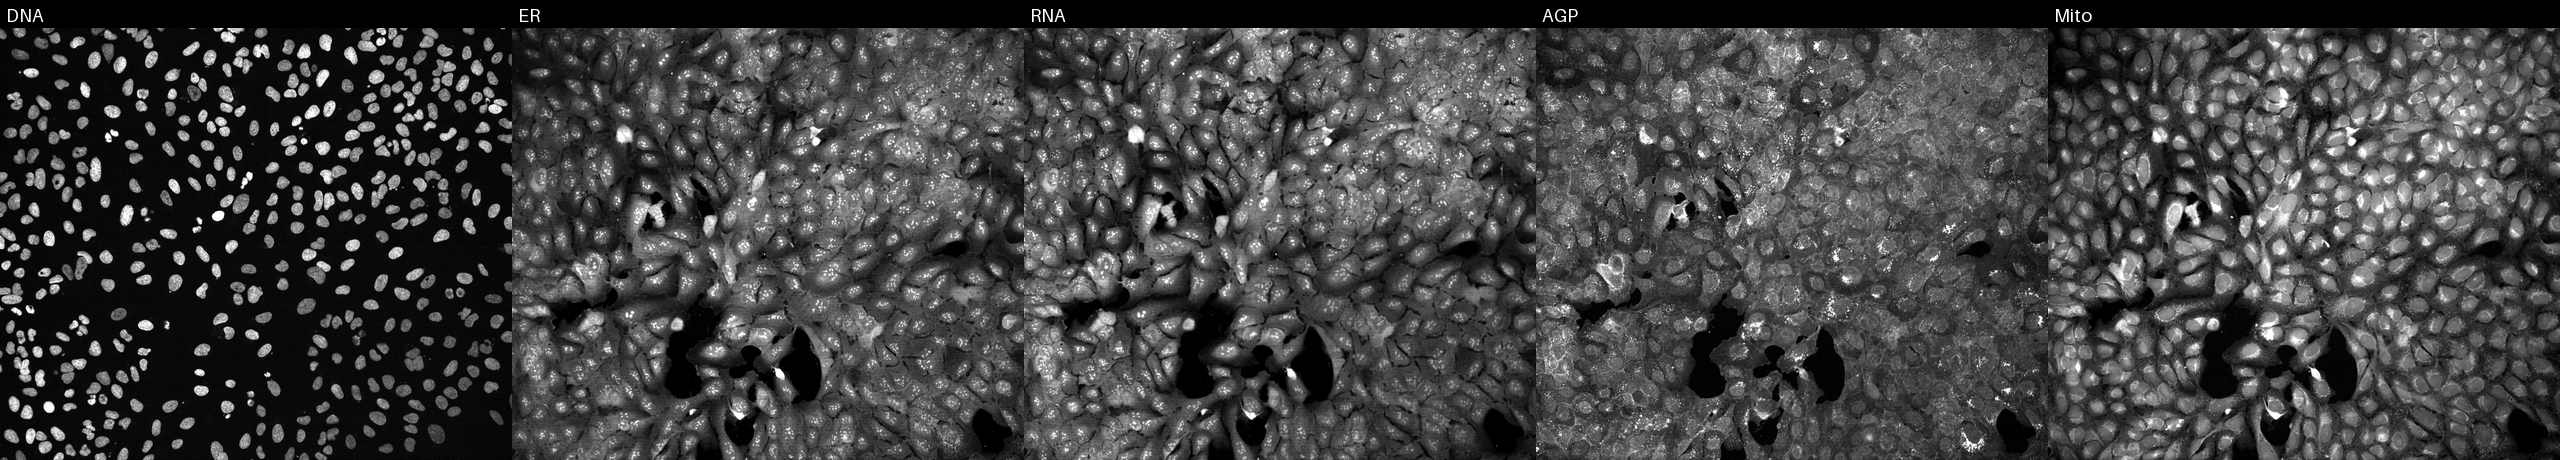
JUMP Cell Painting — CRISPR plate. U2OS cells CRISPR-edited to disrupt ARSA (JUMP id JCP2022_800598). The five panels, left to right, show Hoechst 33342, concanavalin A, SYTO 14, phalloidin and WGA, MitoTracker. Source 13, plate CP-CC9-R1-02, well G14.